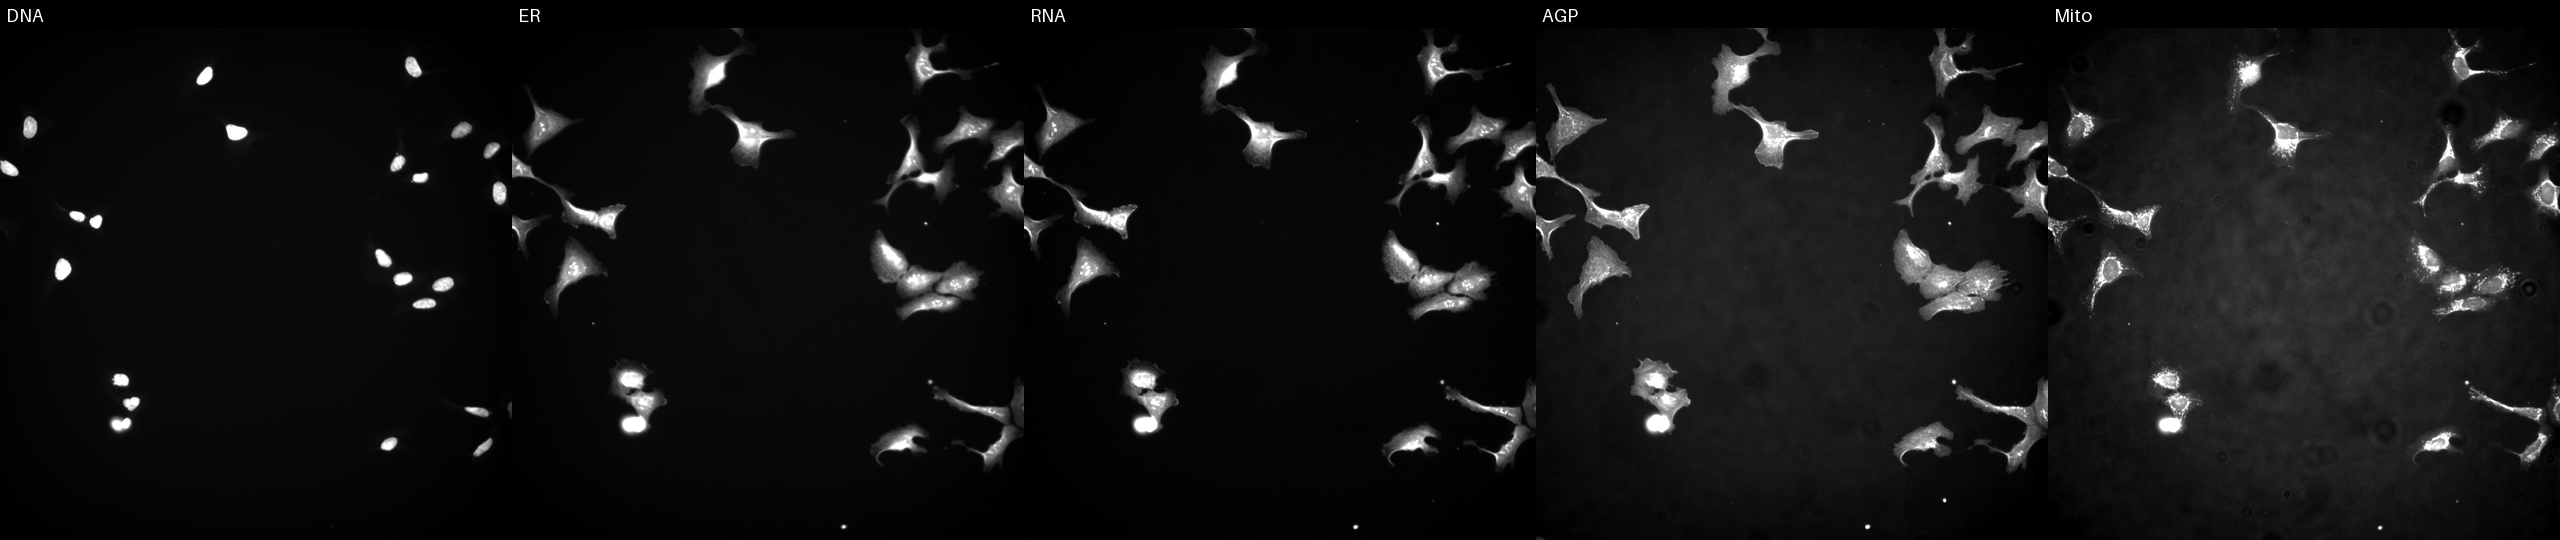
U2OS cells, Cell Painting assay, expressing HcRed (ORF negative control). Channels (left→right): Hoechst 33342, concanavalin A, SYTO 14, phalloidin and WGA, MitoTracker. Each panel is percentile-stretched 16-bit fluorescence. Source 4, plate BR00117035, well L14.